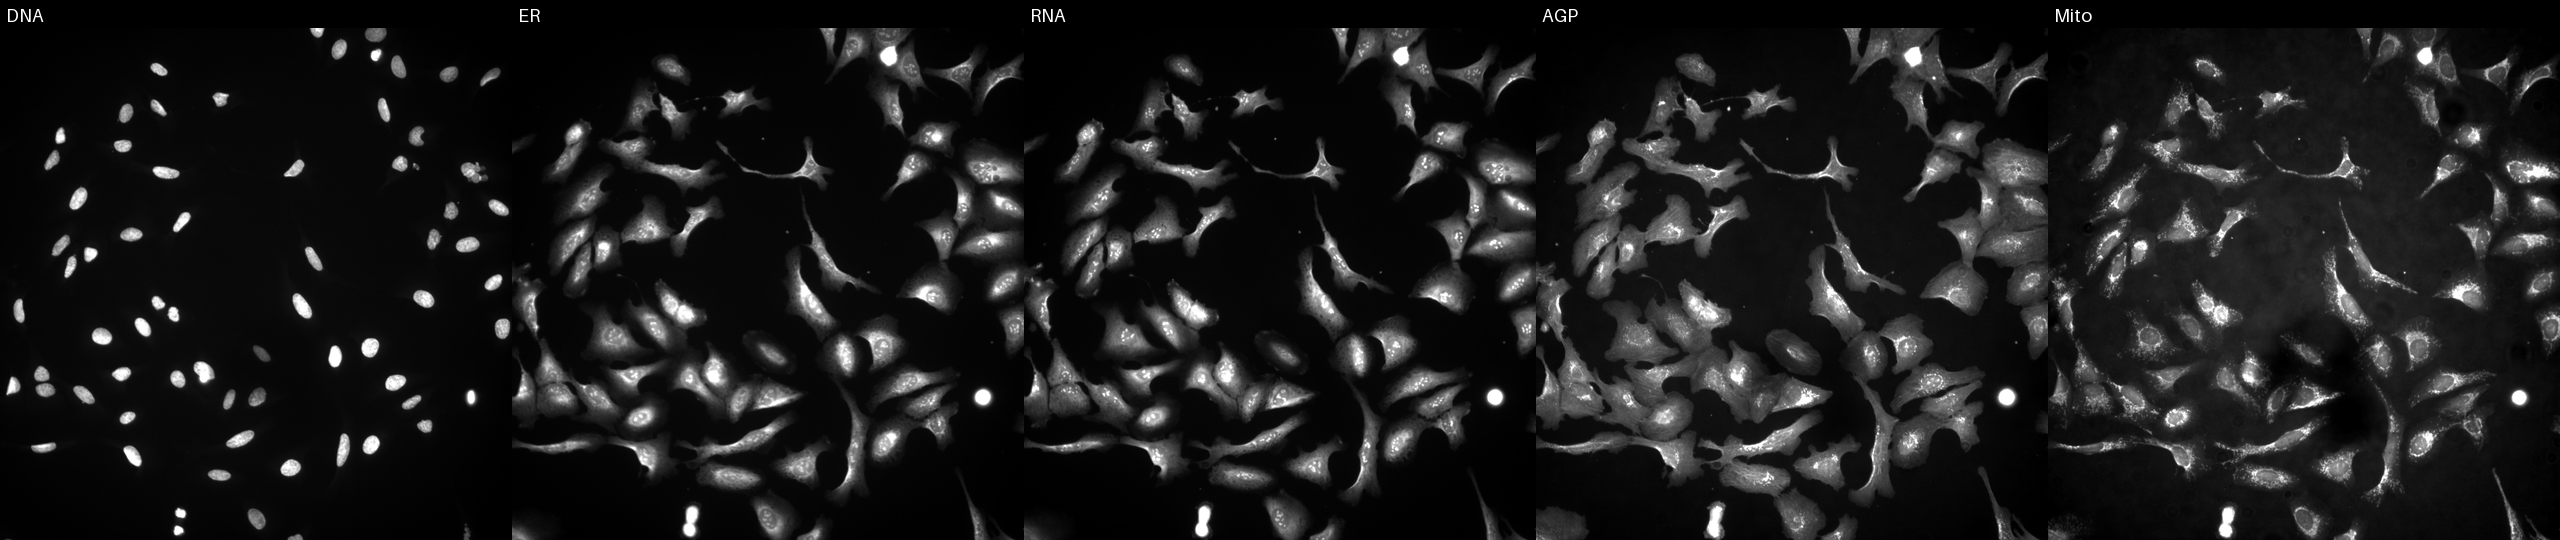
U2OS cells, Cell Painting assay, with KRTAP12-1 overexpressed (ORF). Panels show, left to right, DNA (nuclei); ER (endoplasmic reticulum); RNA (nucleoli and cytoplasmic RNA); AGP (actin cytoskeleton, Golgi, and plasma membrane); Mito (mitochondria). Each panel is percentile-stretched 16-bit fluorescence. Source 4, plate BR00124790, well M04.